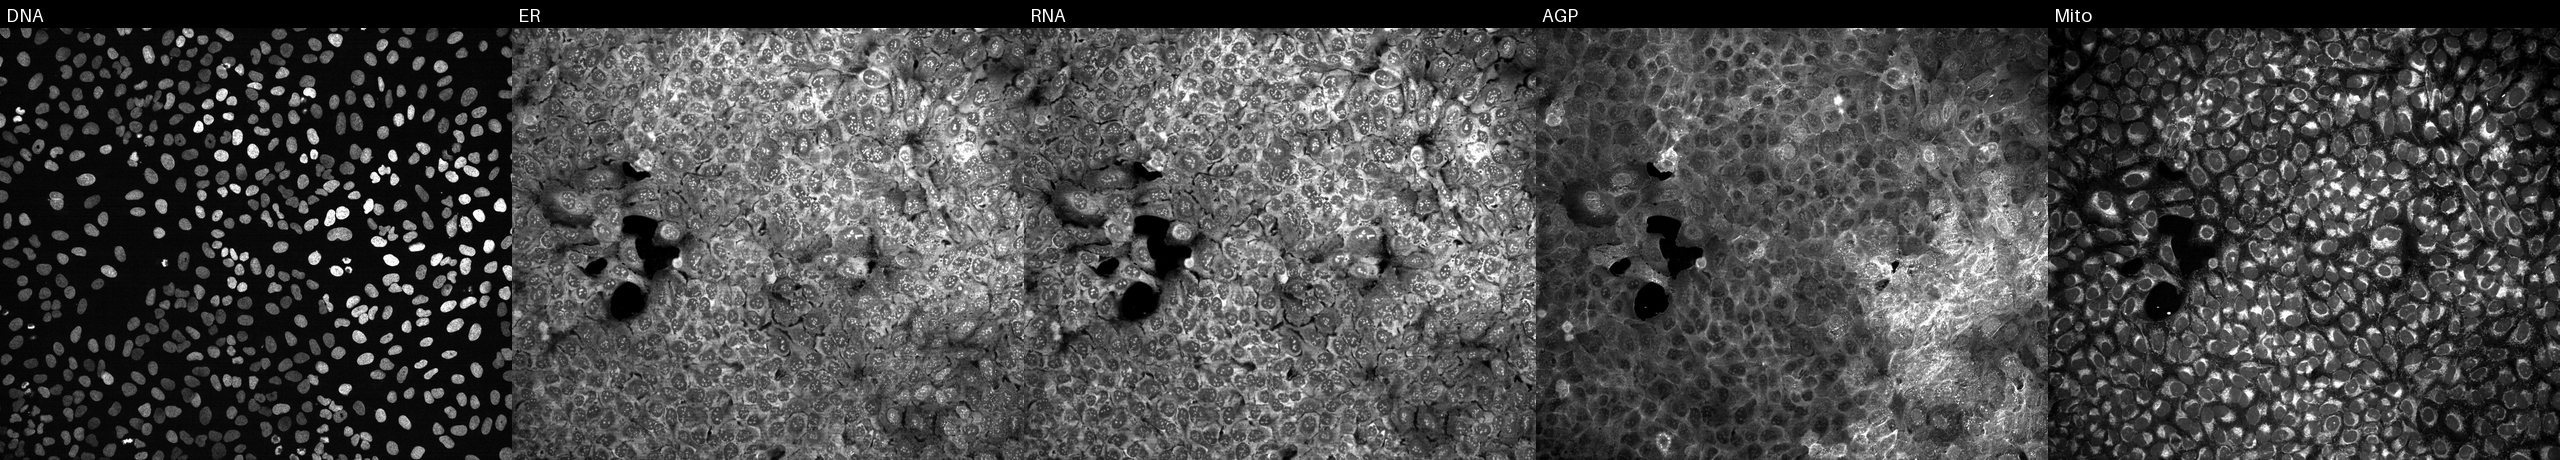
U2OS cells, Cell Painting assay, exposed to the positive-control compound aloxistatin. The five panels, left to right, show DNA (nuclei); ER (endoplasmic reticulum); RNA (nucleoli and cytoplasmic RNA); AGP (actin cytoskeleton, Golgi, and plasma membrane); Mito (mitochondria). Each panel is percentile-stretched 16-bit fluorescence. Source 13, plate CP-CC9-R2-02, well A01.